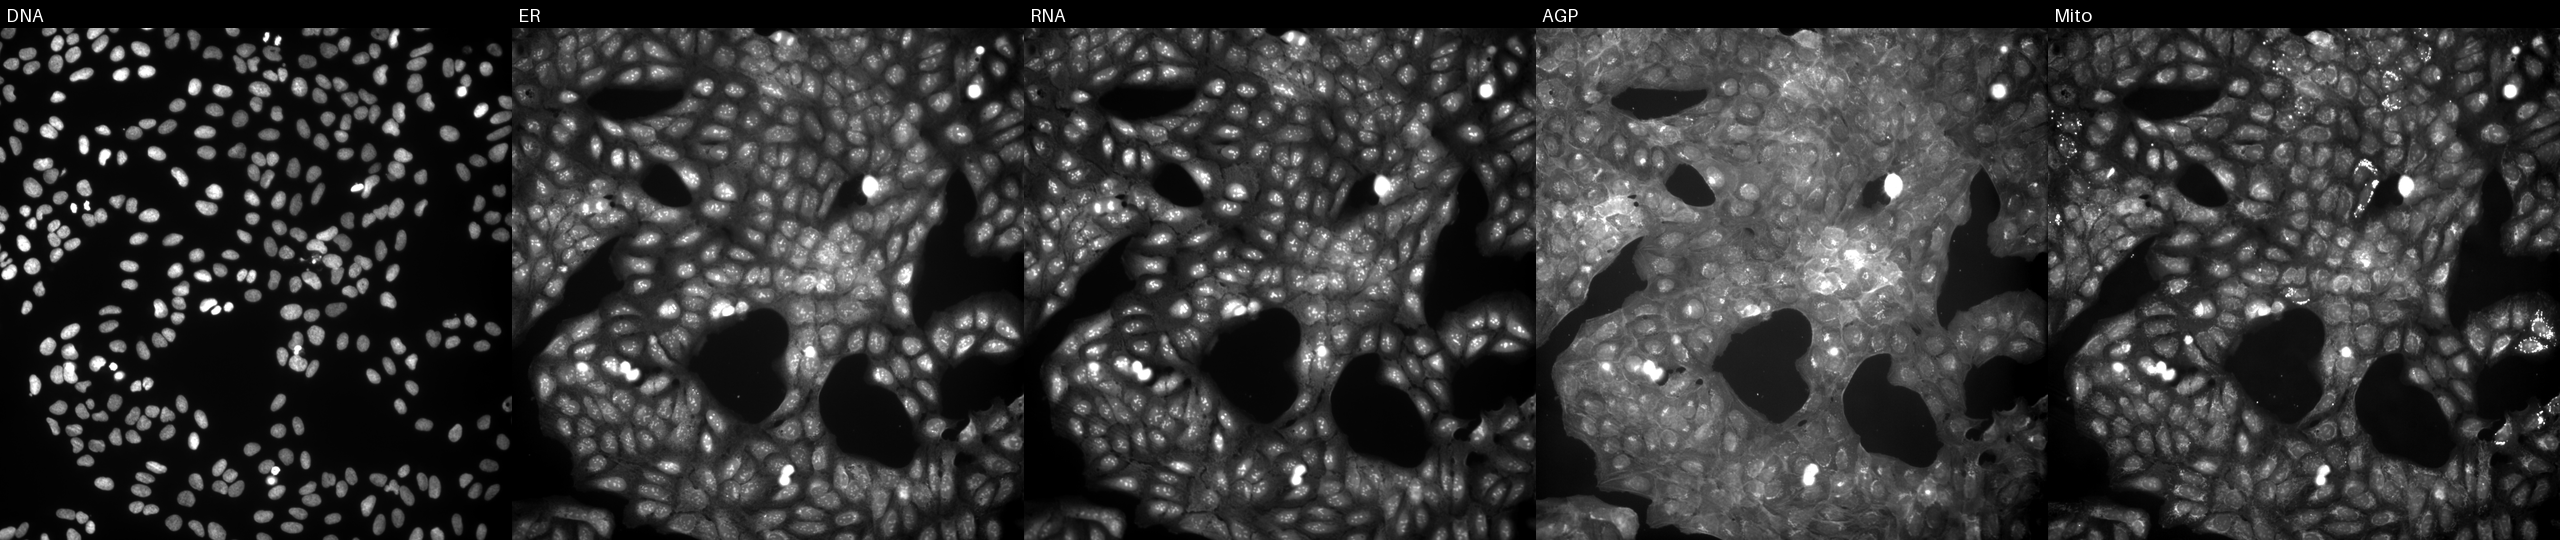
Five-channel Cell Painting image of U2OS cells treated with a small-molecule compound (InChIKey QPTATUWRELHQBP-UHFFFAOYSA-N). Panels show, left to right, DNA (nuclei); ER (endoplasmic reticulum); RNA (nucleoli and cytoplasmic RNA); AGP (actin cytoskeleton, Golgi, and plasma membrane); Mito (mitochondria).